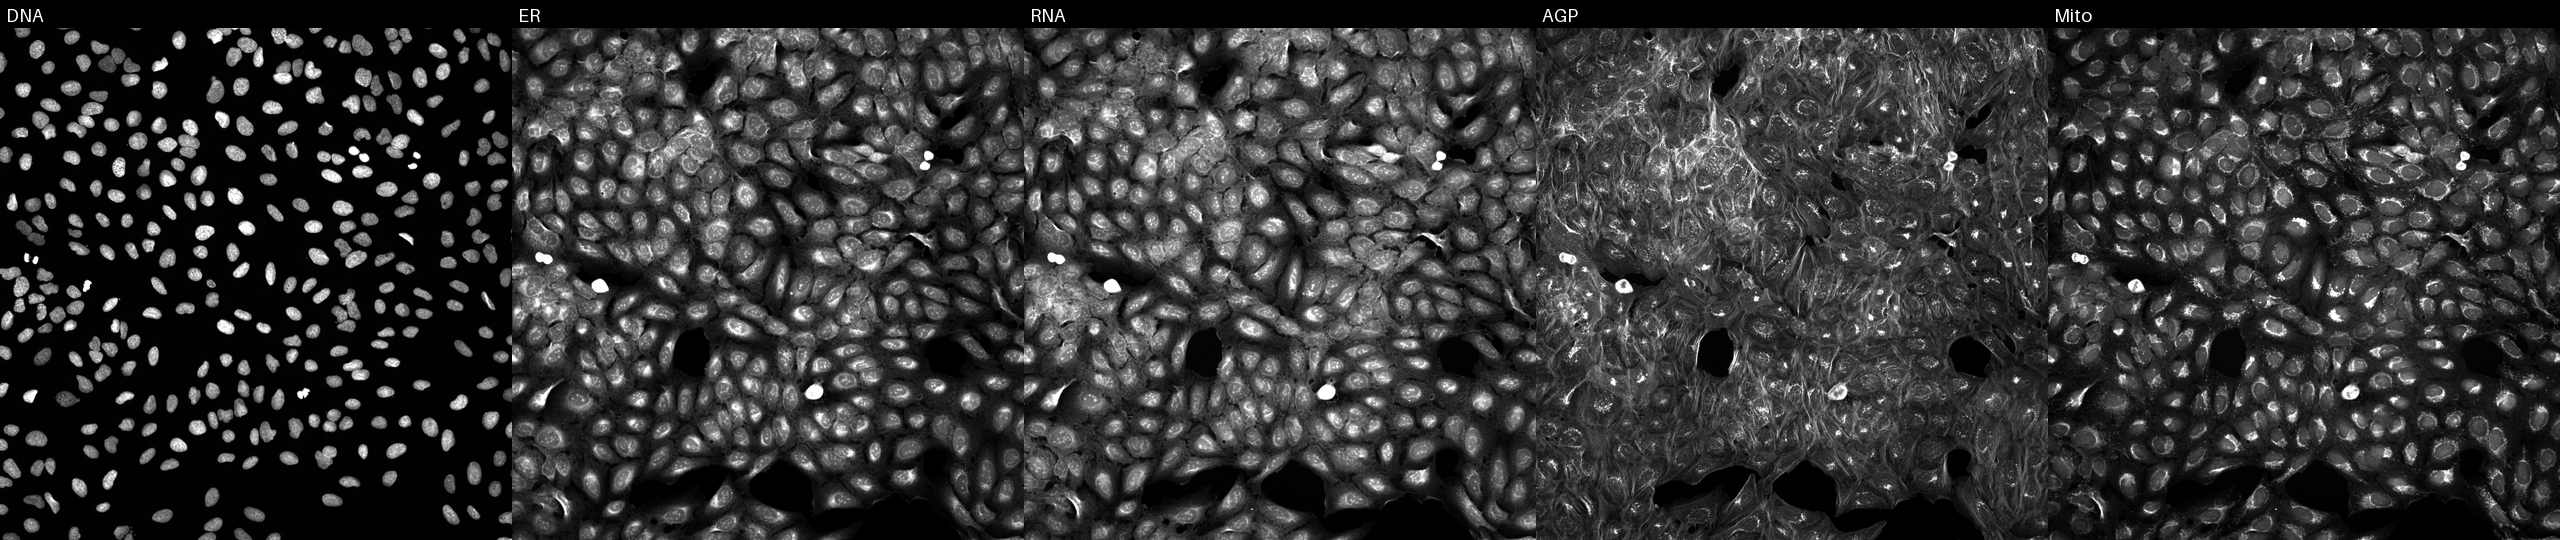
High-content fluorescence microscopy (Cell Painting). Cell line: U2OS. Perturbation: treated with a small-molecule compound (InChIKey XRKYMMUGXMWDAO-UHFFFAOYSA-N). Panels show, left to right, DNA, ER, RNA, AGP, and Mito.